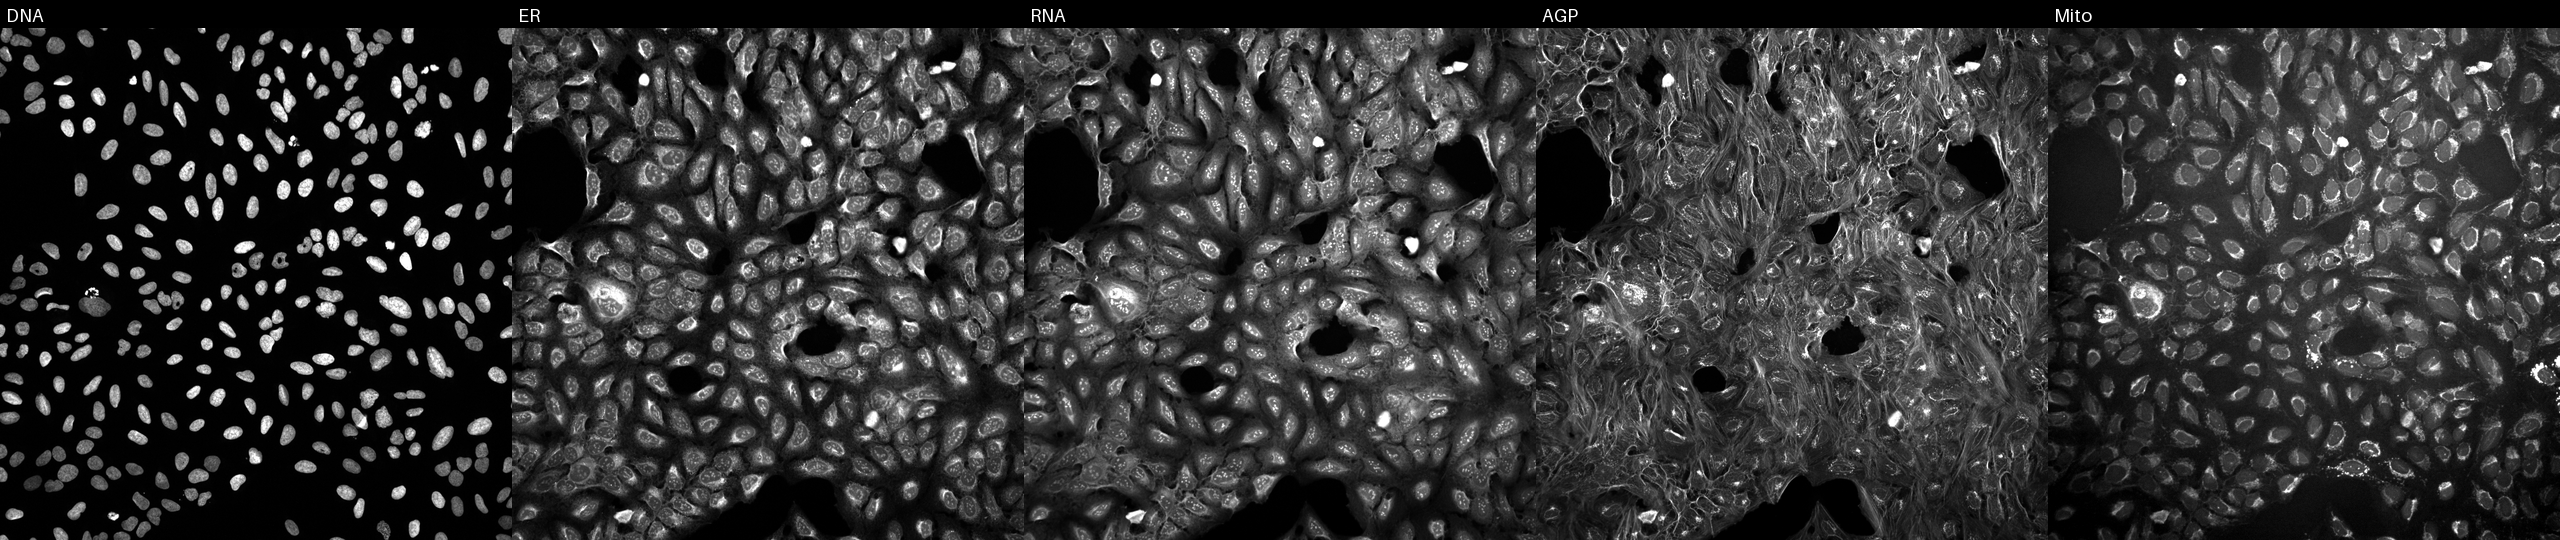
High-content fluorescence microscopy (Cell Painting). Cell line: U2OS. Perturbation: exposed to DMSO alone as a negative control (JUMP id JCP2022_033924). Channels (left→right): Hoechst 33342, concanavalin A, SYTO 14, phalloidin and WGA, MitoTracker.